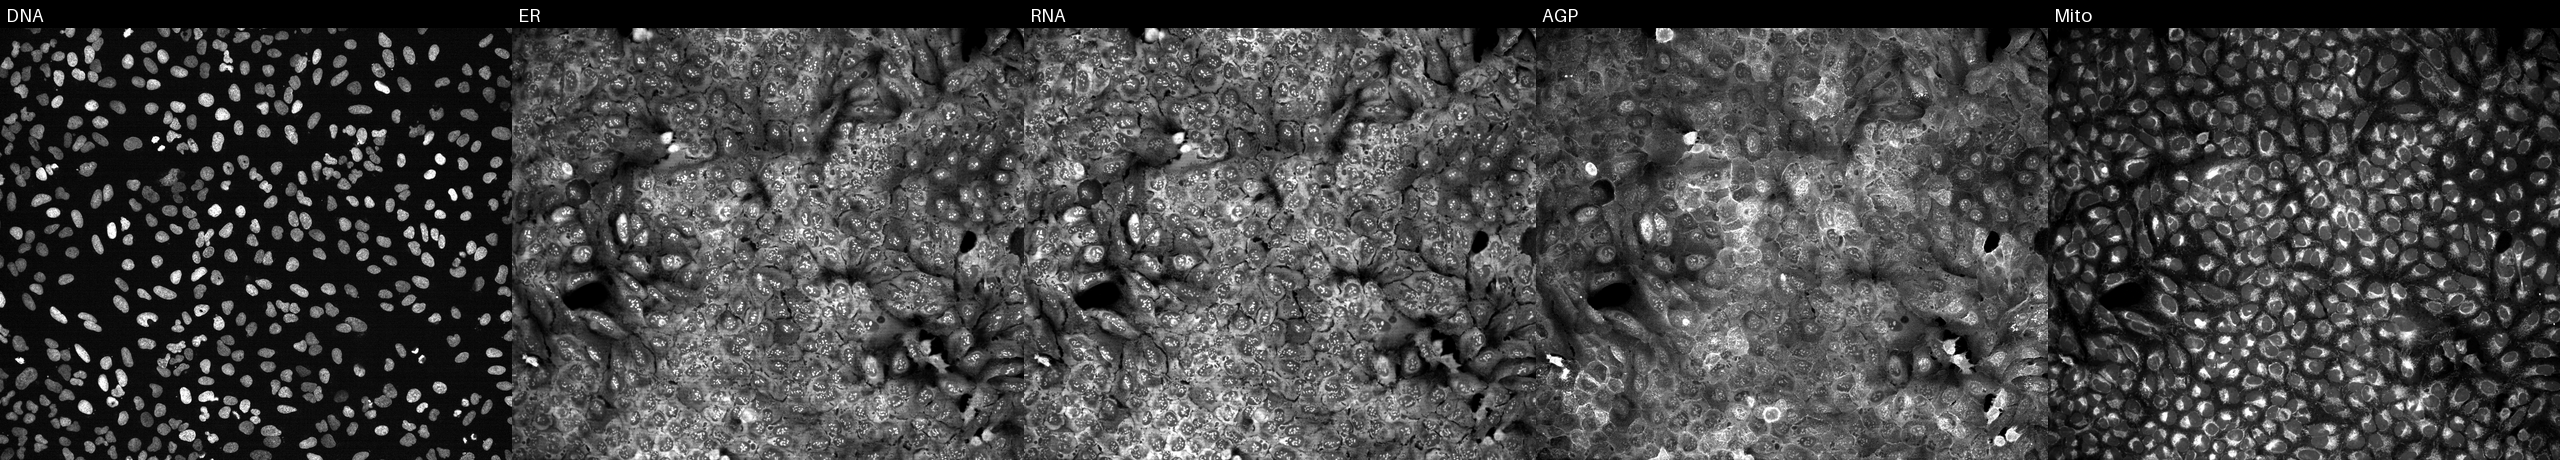
U2OS cells, Cell Painting assay, with RNASE4 knocked out by CRISPR. From left to right: Hoechst 33342, concanavalin A, SYTO 14, phalloidin and WGA, MitoTracker. Each panel is percentile-stretched 16-bit fluorescence. Source 13, plate CP-CC9-R4-04, well D17.